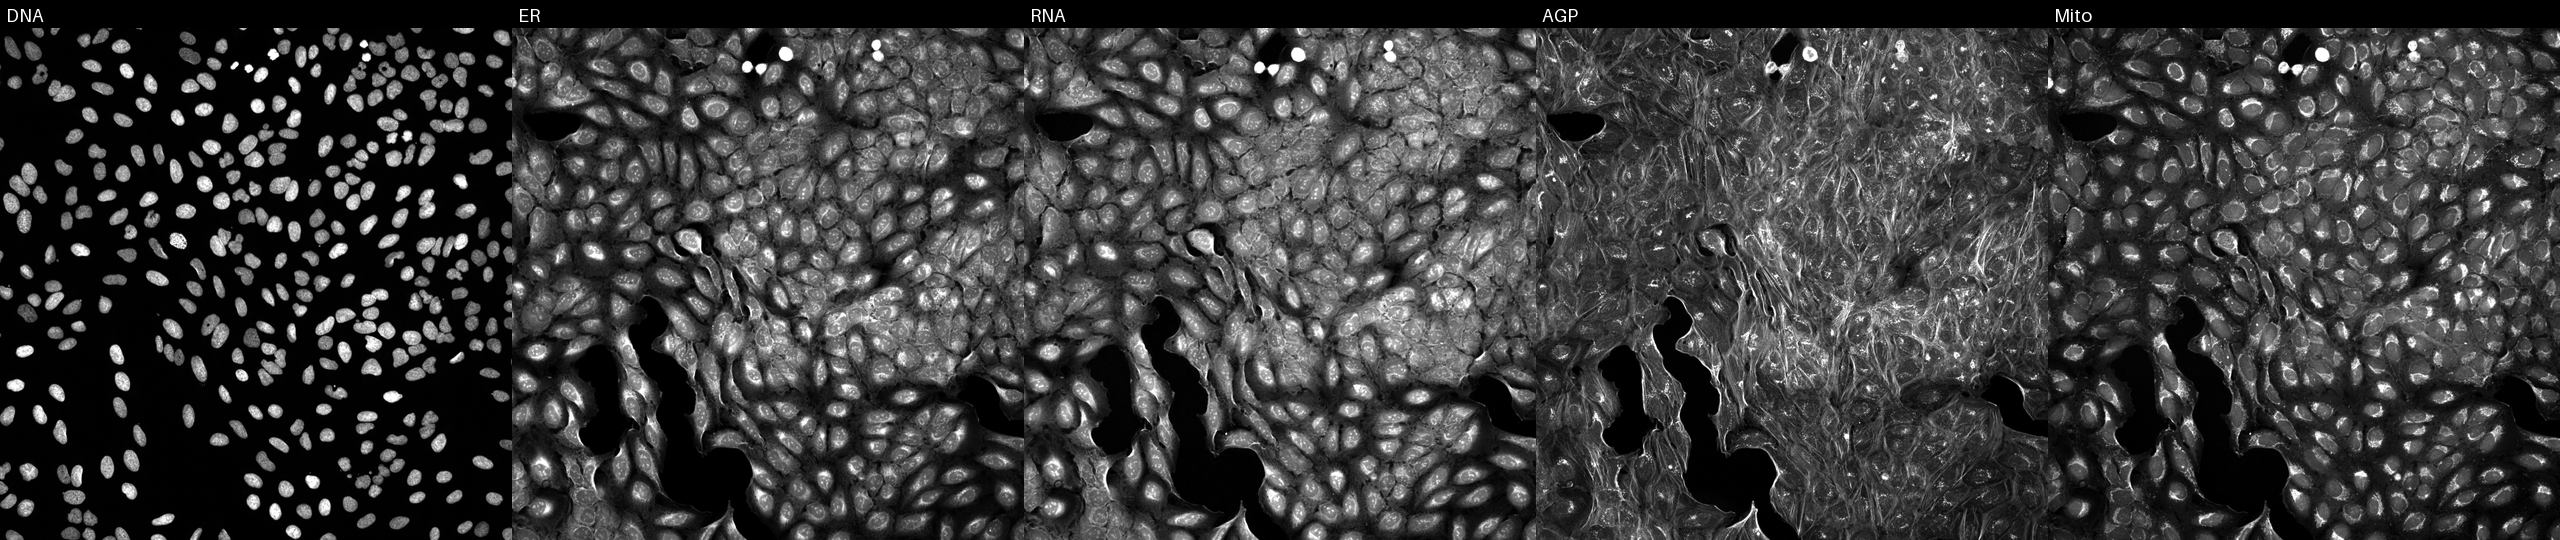
This image strip shows the five Cell Painting channels for a single field of U2OS cells exposed to a small-molecule compound (InChIKey JDVVGAQPNNXQDW-UHFFFAOYSA-N) (JUMP id JCP2022_039116). Panels show, left to right, DNA, ER, RNA, AGP, and Mito.